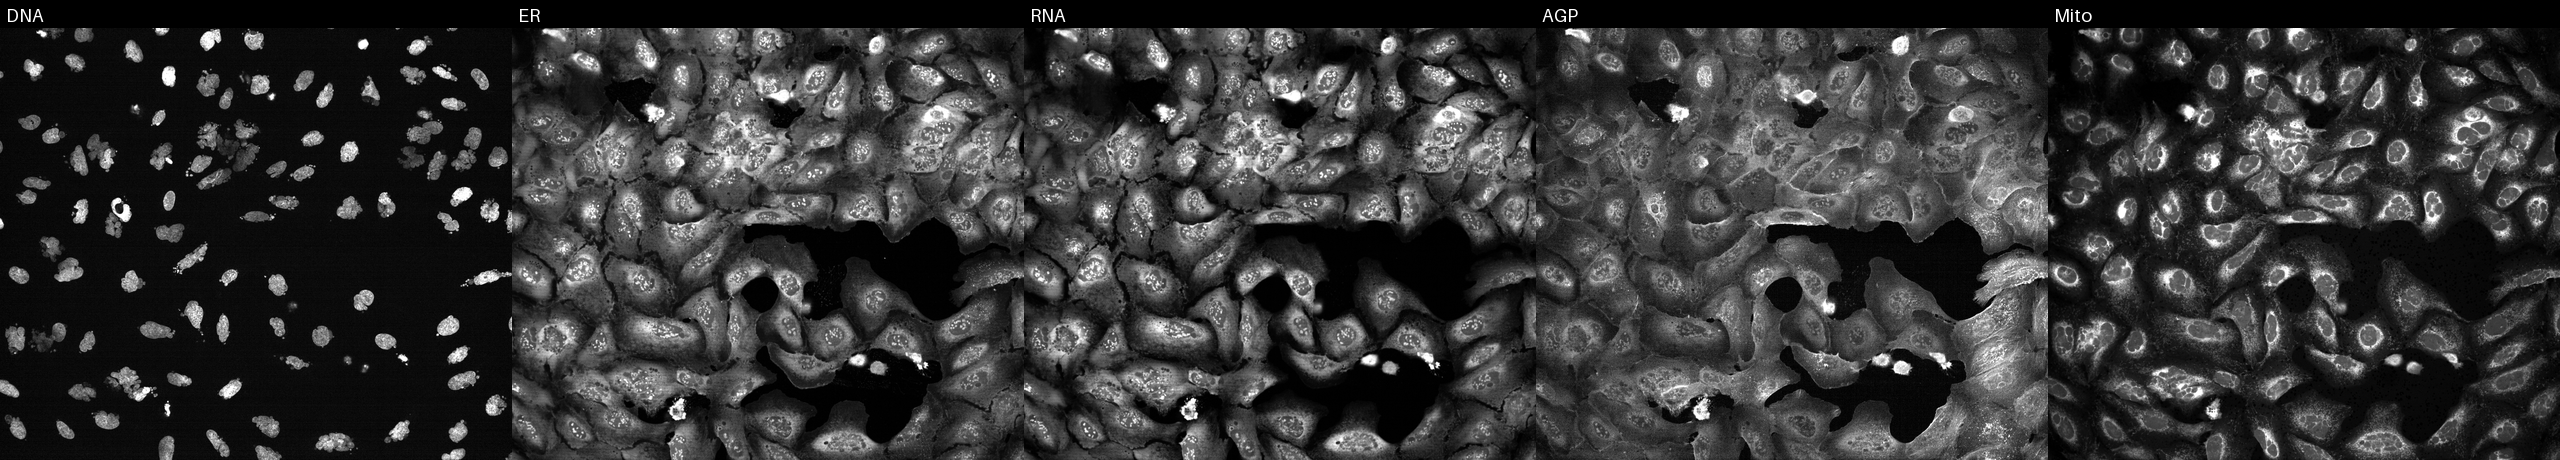
This image strip shows the five Cell Painting channels for a single field of U2OS cells treated with AMG900 (positive-control compound) (JUMP id JCP2022_037716). Panels show, left to right, DNA (nuclei); ER (endoplasmic reticulum); RNA (nucleoli and cytoplasmic RNA); AGP (actin cytoskeleton, Golgi, and plasma membrane); Mito (mitochondria).